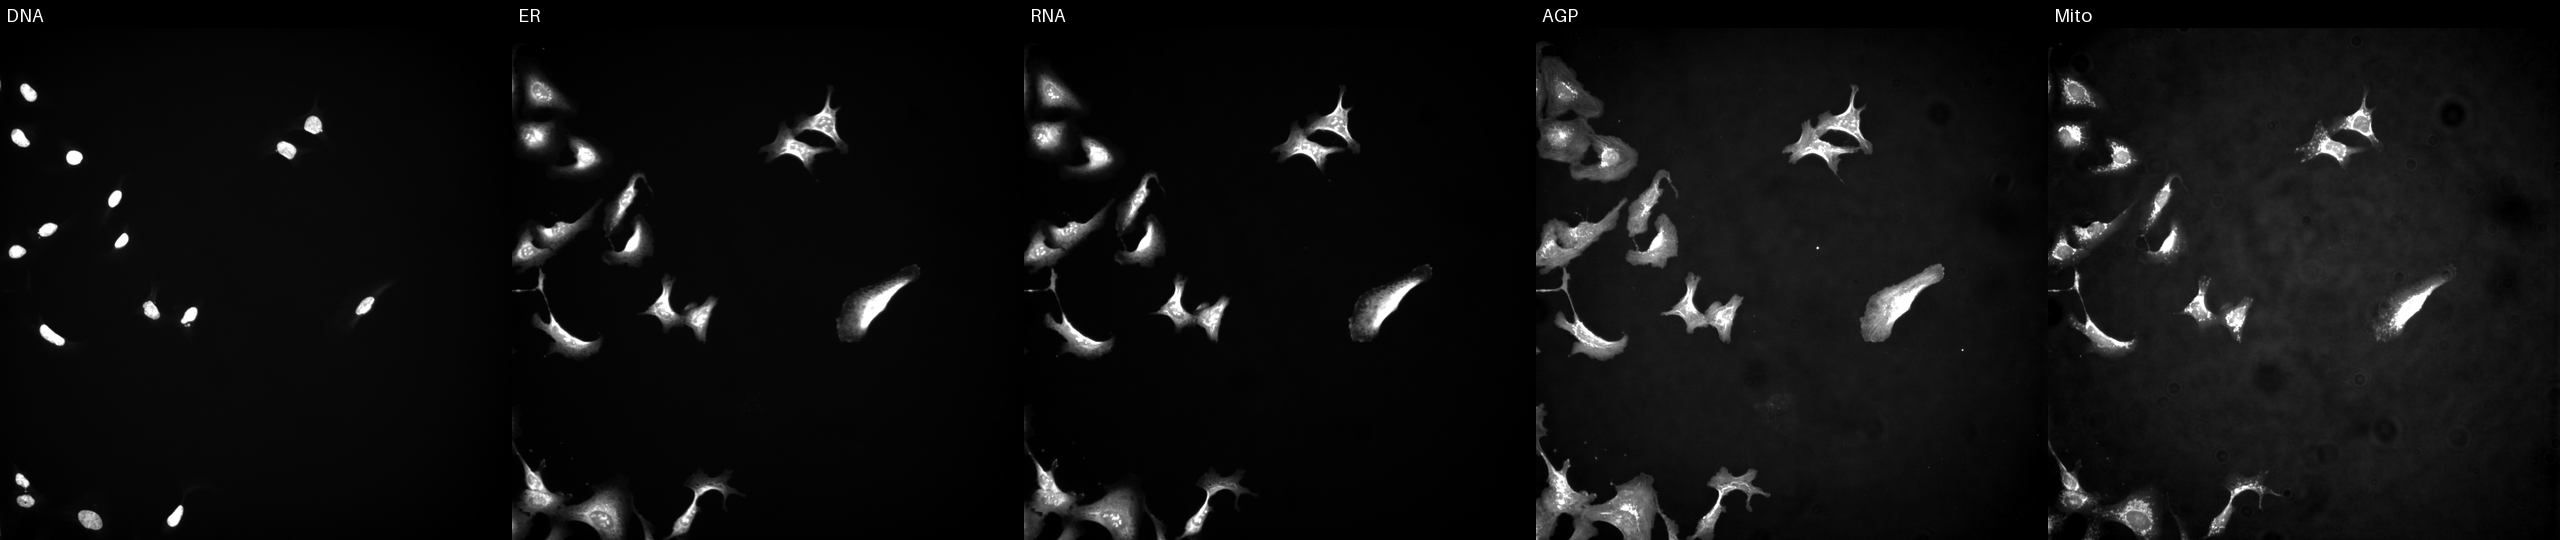
JUMP Cell Painting — ORF plate. U2OS cells overexpressing PRKAR1B via ORF transduction (JUMP id JCP2022_913810). Channels (left→right): DNA (nuclei); ER (endoplasmic reticulum); RNA (nucleoli and cytoplasmic RNA); AGP (actin cytoskeleton, Golgi, and plasma membrane); Mito (mitochondria). Source 4, plate BR00123945, well I11.